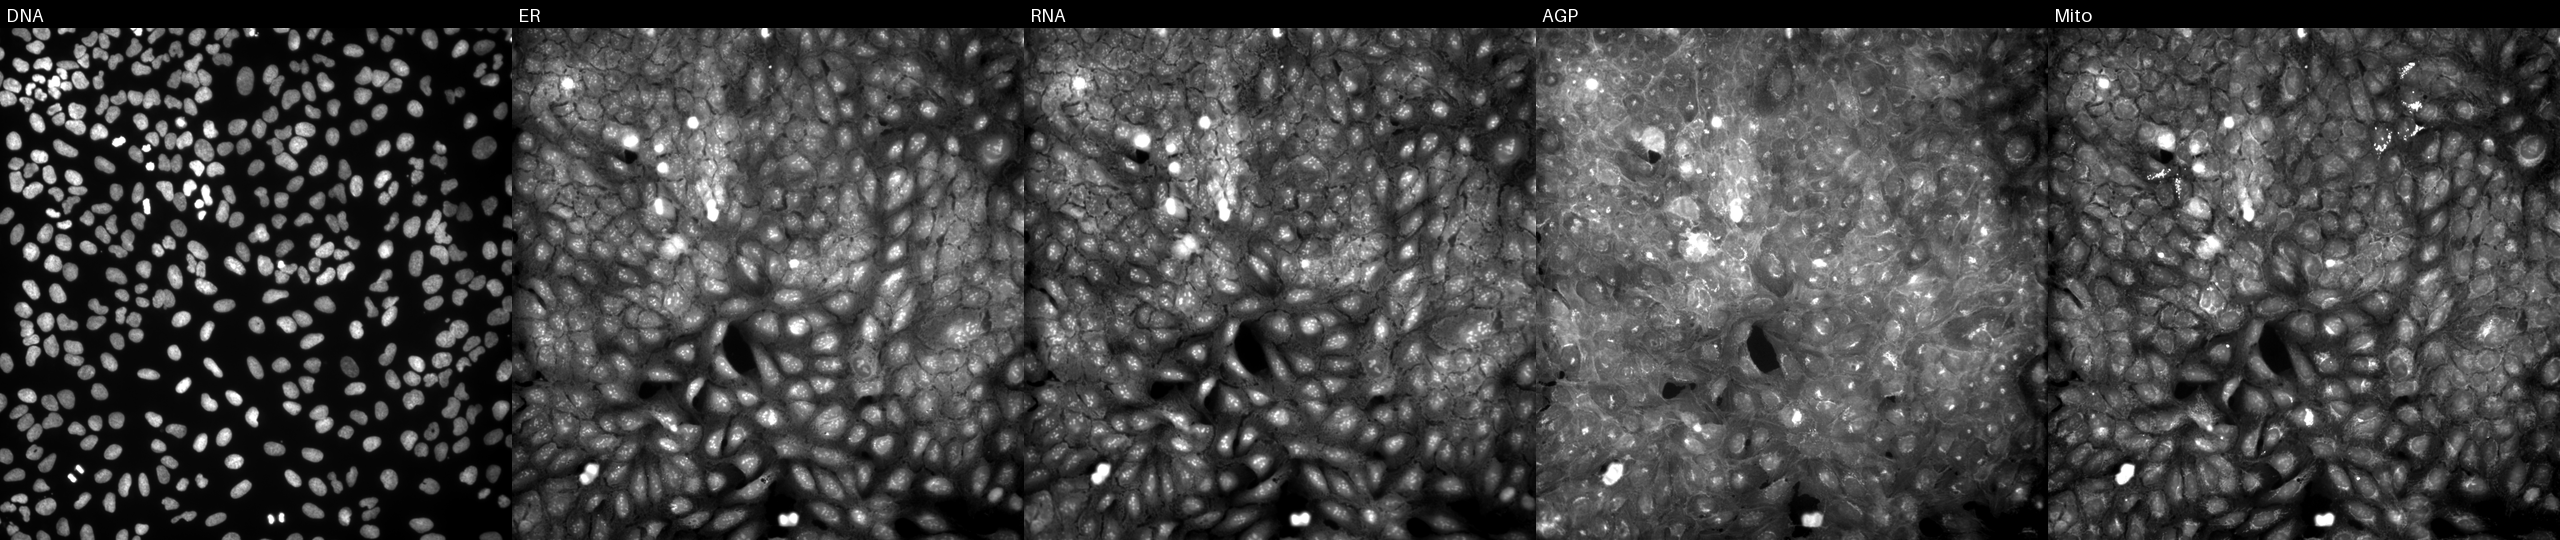
This image strip shows the five Cell Painting channels for a single field of U2OS cells treated with a small-molecule compound (InChIKey SCVFUGNWYODCLM-UHFFFAOYSA-N) [SMILES: O=[N+]([O-])c1c[nH]c(=Nc2cccc(O)c2)c([N+](=O)[O-])c1] (JUMP id JCP2022_082370). The five panels, left to right, show DNA, ER, RNA, AGP, and Mito. Source 9, plate GR00003382, well N34.